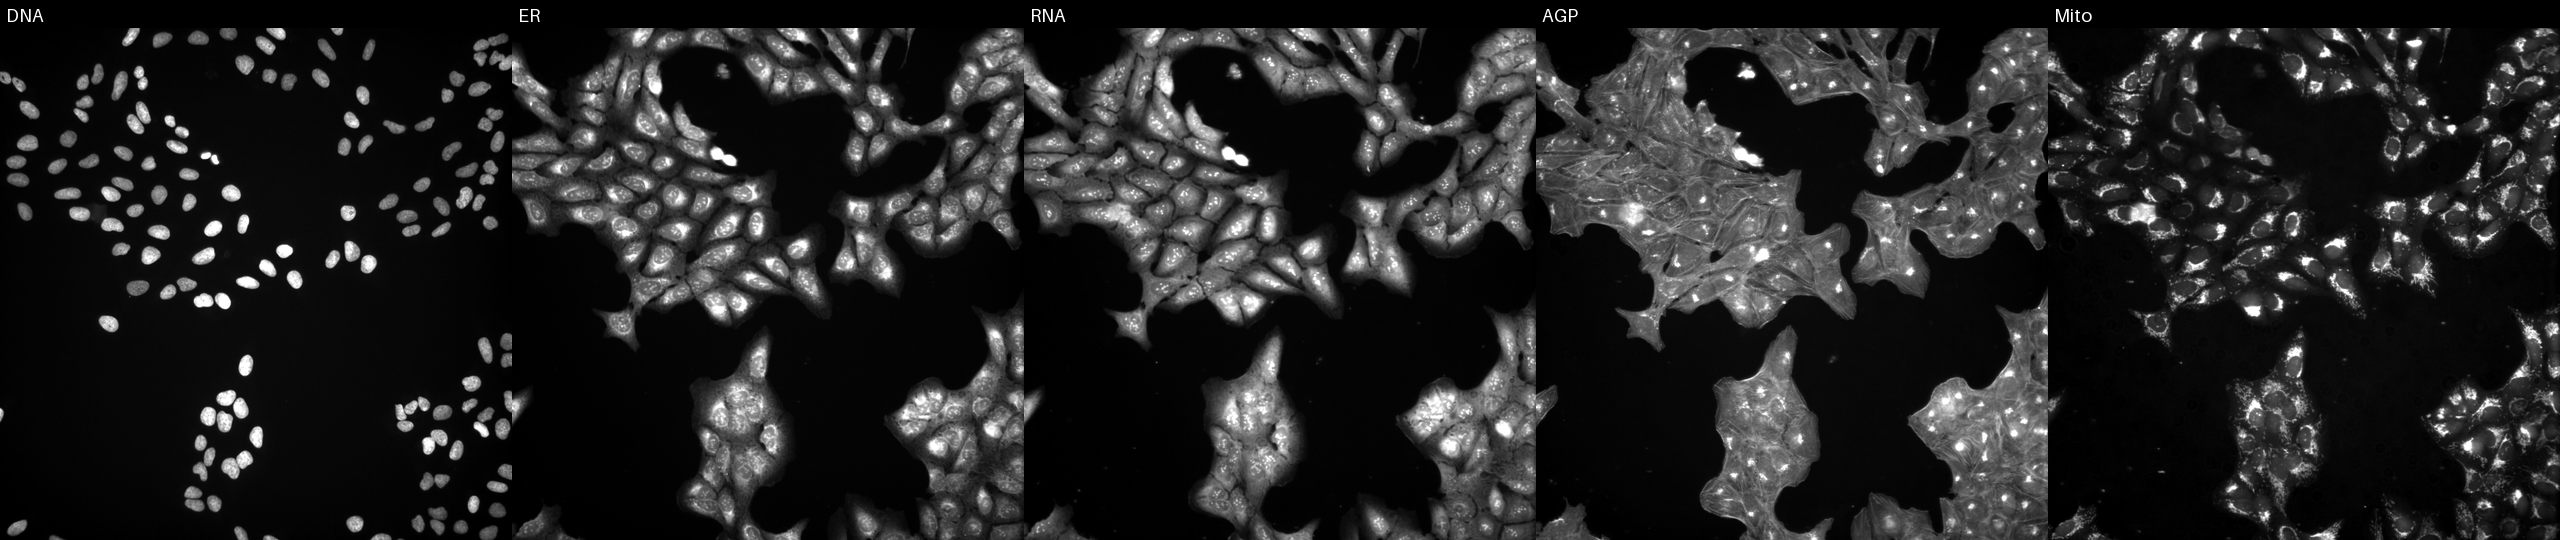
From left to right: DNA (nuclei); ER (endoplasmic reticulum); RNA (nucleoli and cytoplasmic RNA); AGP (actin cytoskeleton, Golgi, and plasma membrane); Mito (mitochondria). U2OS osteosarcoma cells exposed to a small-molecule compound (JUMP id JCP2022_084281). Cell Painting assay, JUMP-CP dataset.